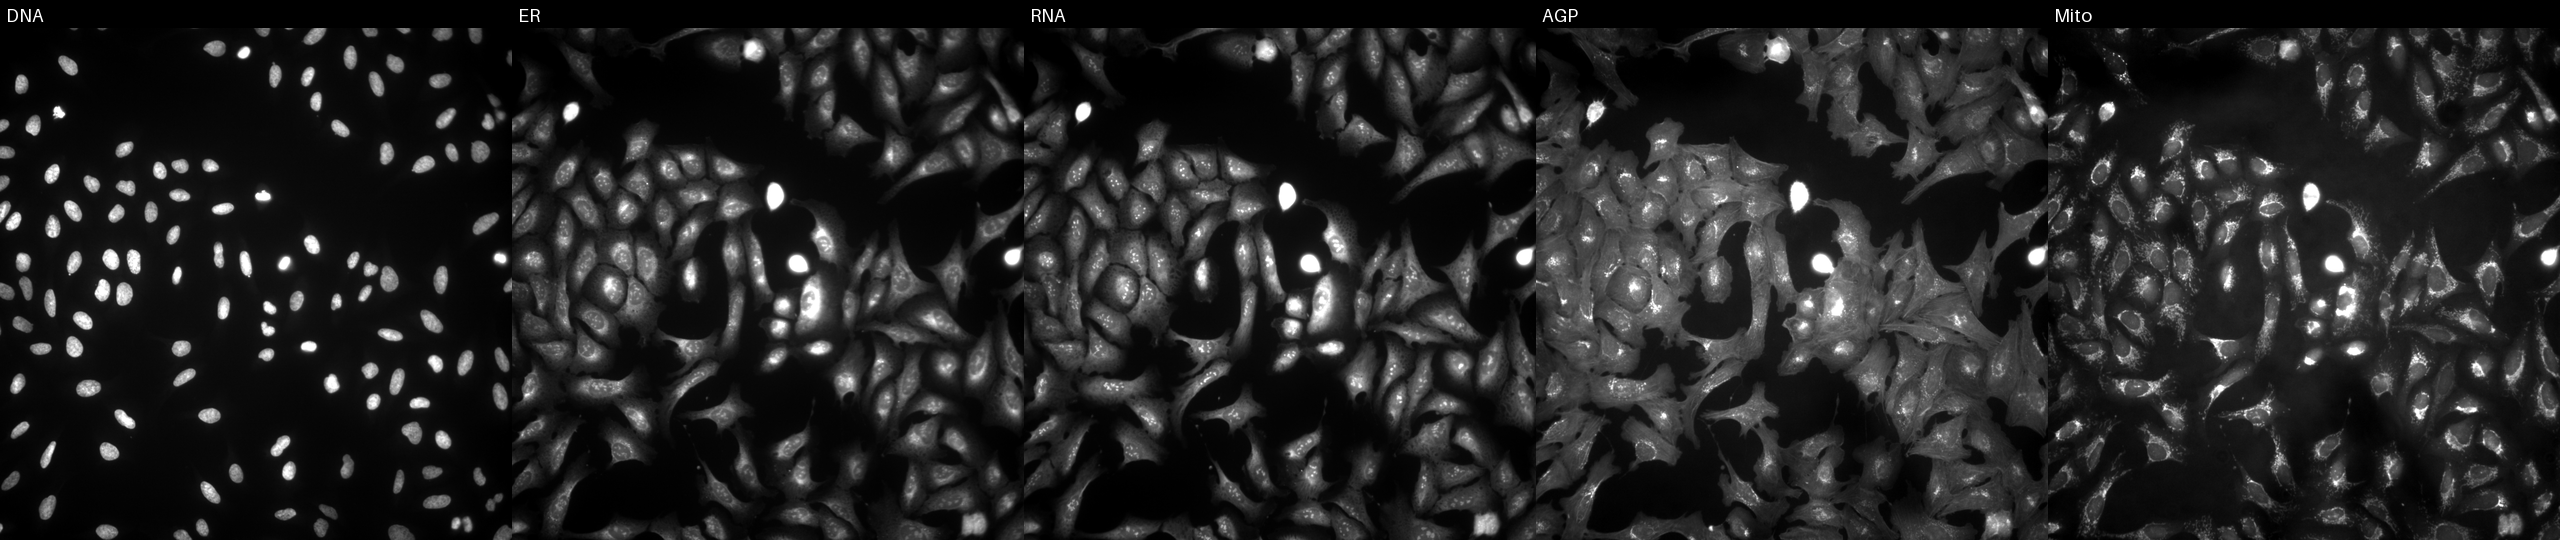
High-content fluorescence microscopy (Cell Painting). Cell line: U2OS. Perturbation: with VWA5A overexpressed (ORF). From left to right: DNA, ER, RNA, AGP, and Mito. Source 4, plate BR00123506, well J20.